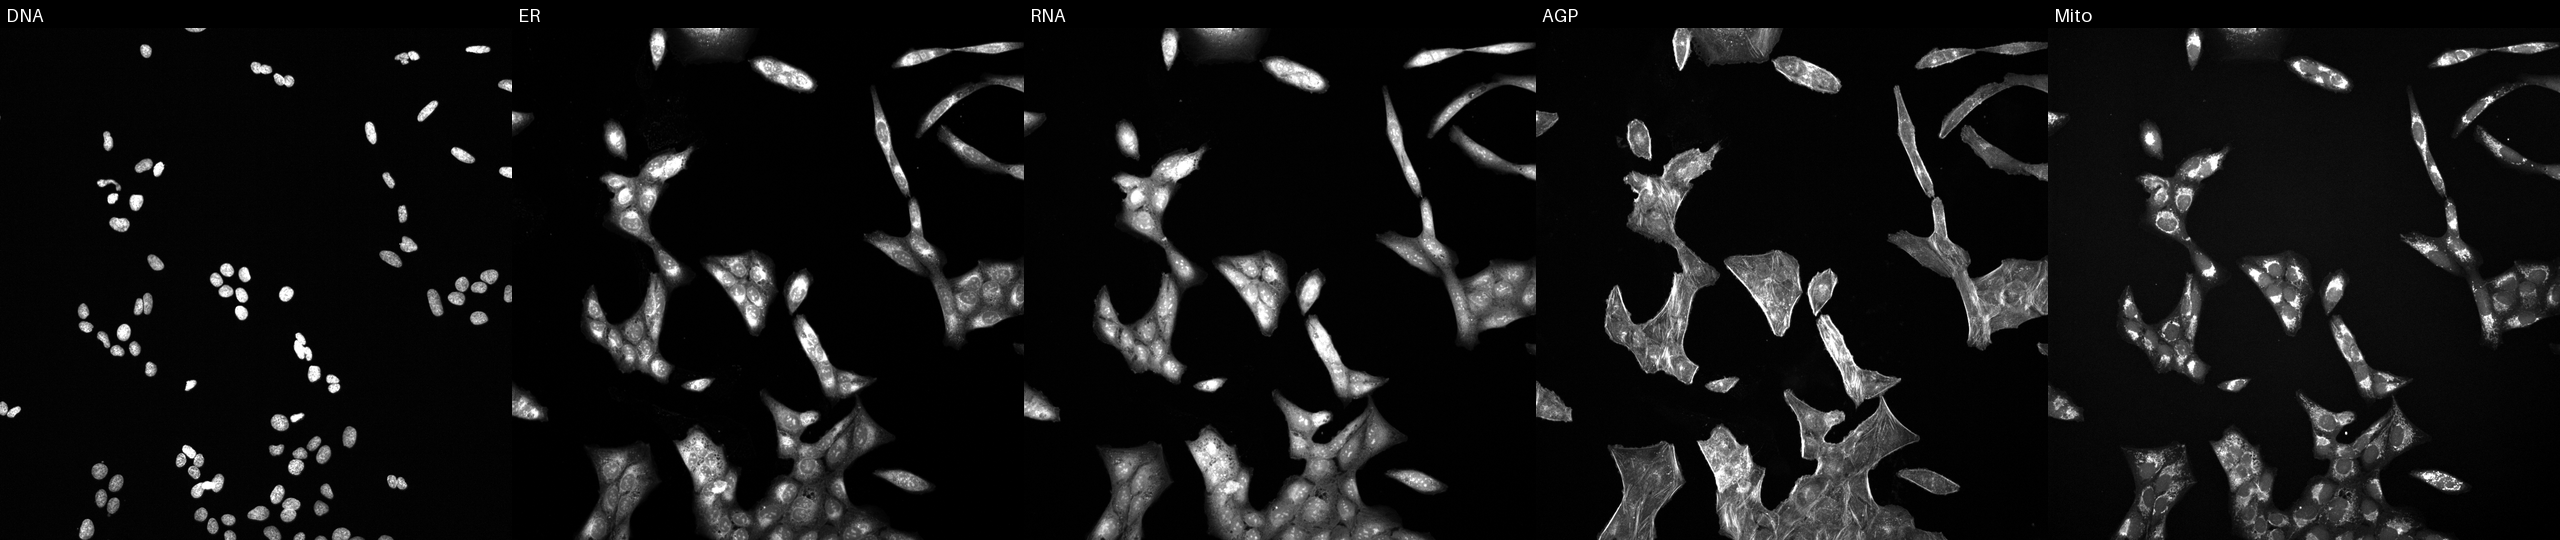
Panels show, left to right, DNA (nuclei); ER (endoplasmic reticulum); RNA (nucleoli and cytoplasmic RNA); AGP (actin cytoskeleton, Golgi, and plasma membrane); Mito (mitochondria). U2OS osteosarcoma cells treated with a small-molecule compound (InChIKey KUUJEXLRLIPQQJ-UHFFFAOYSA-N) [SMILES: OC(CN1CCNCC1)Cn1c2ccc(Br)cc2c2cc(Br)ccc21] (JUMP id JCP2022_047143). Cell Painting assay, JUMP-CP dataset.